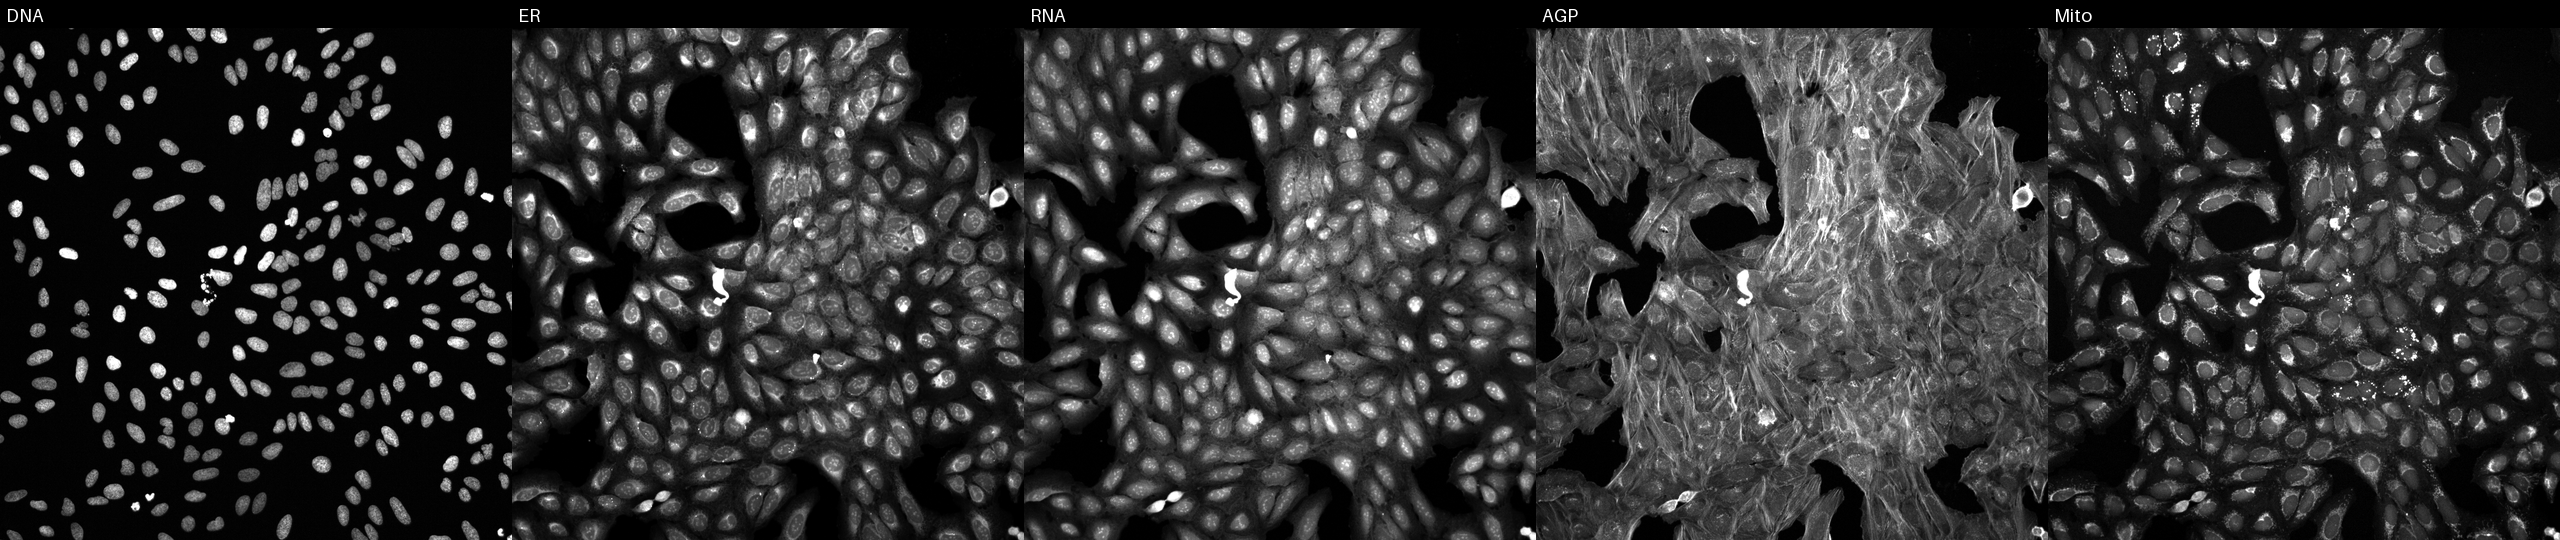
This image strip shows the five Cell Painting channels for a single field of U2OS cells perturbed with a small-molecule compound (JUMP id JCP2022_072945). From left to right: Hoechst 33342, concanavalin A, SYTO 14, phalloidin and WGA, MitoTracker.